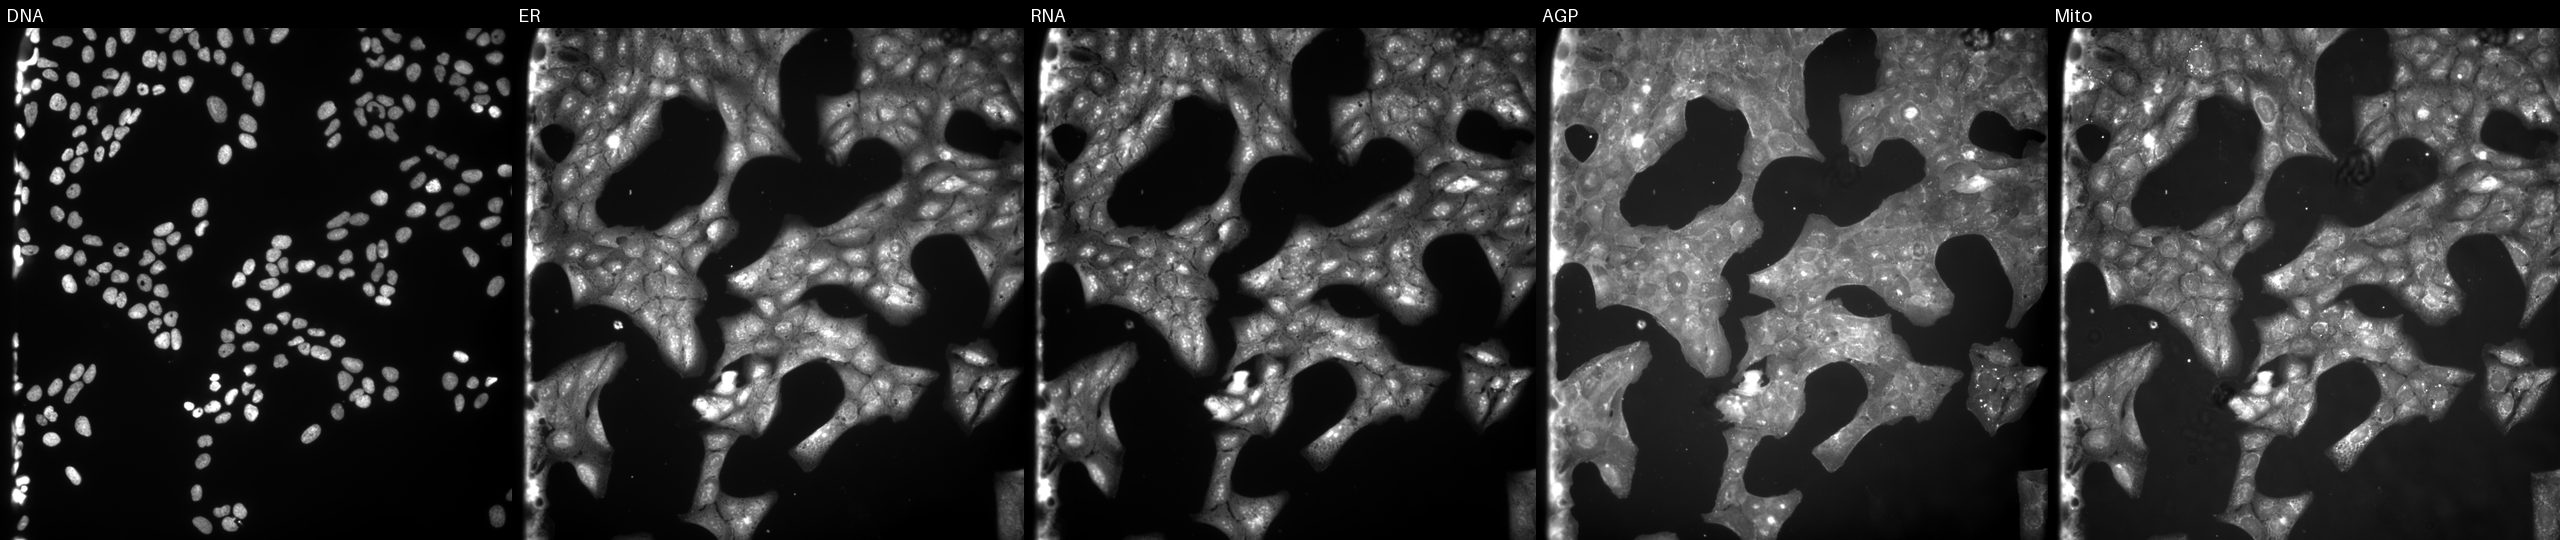
This image strip shows the five Cell Painting channels for a single field of U2OS cells treated with a small-molecule compound (InChIKey RMBGJKRYZOEJMN-UHFFFAOYSA-N) (JUMP id JCP2022_079251). The five panels, left to right, show Hoechst 33342, concanavalin A, SYTO 14, phalloidin and WGA, MitoTracker. Source 9, plate GR00003382, well M11.